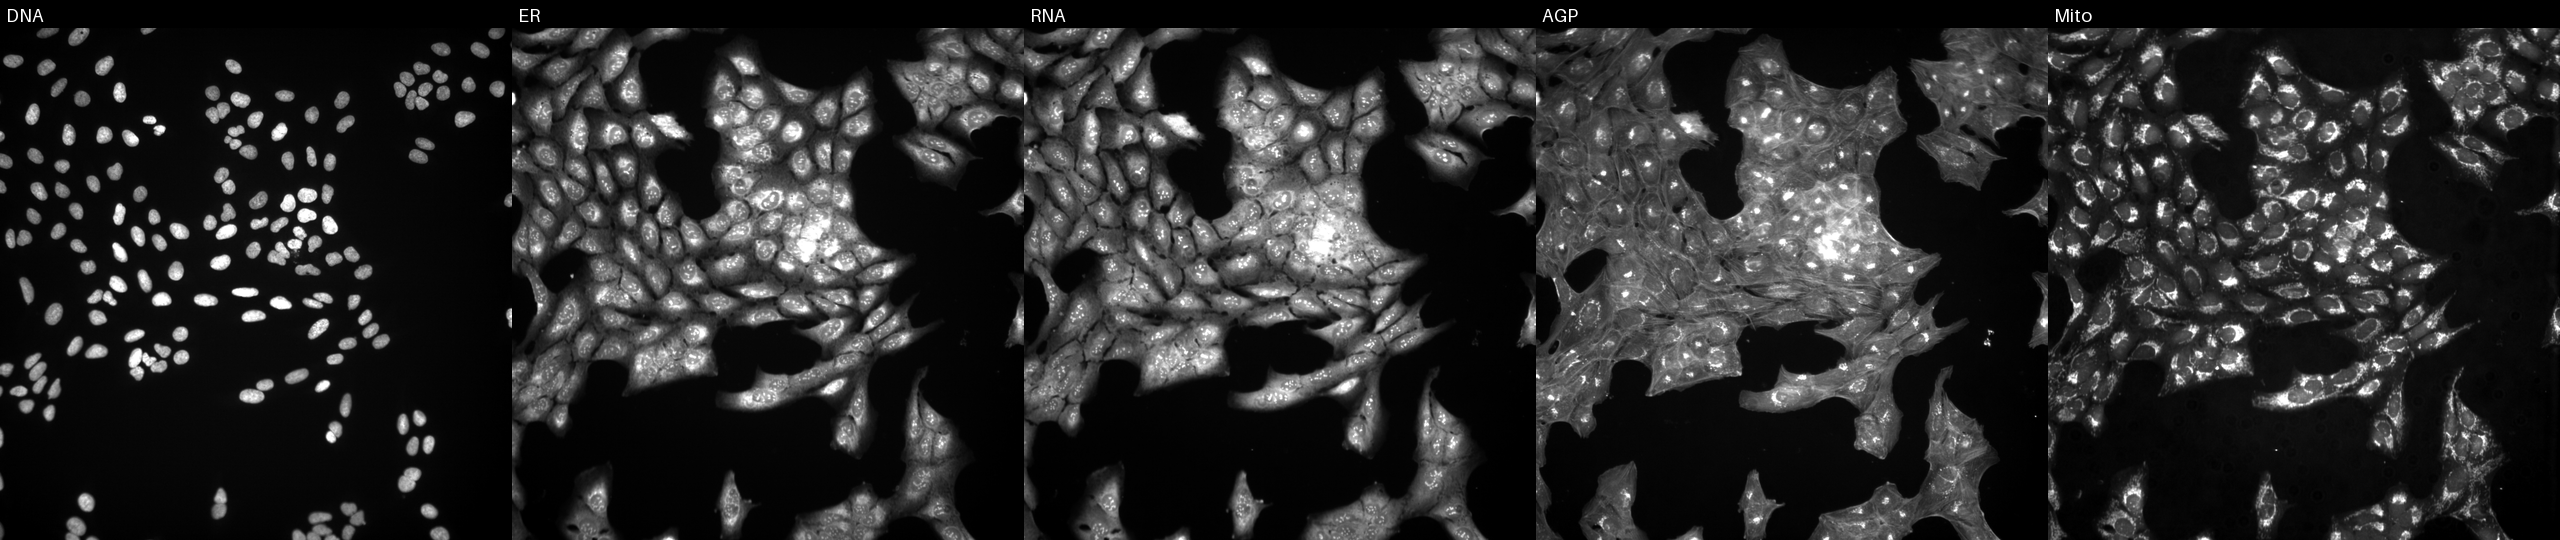
This image strip shows the five Cell Painting channels for a single field of U2OS cells perturbed with a small-molecule compound (InChIKey HSUGRBWQSSZJOP-UHFFFAOYSA-N) [SMILES: COc1ccc(C2Sc3ccccc3N(CCN(C)C)C(=O)C2OC(C)=O)cc1]. The five panels, left to right, show DNA, ER, RNA, AGP, and Mito. Source 3, plate JCPQC052, well P20.